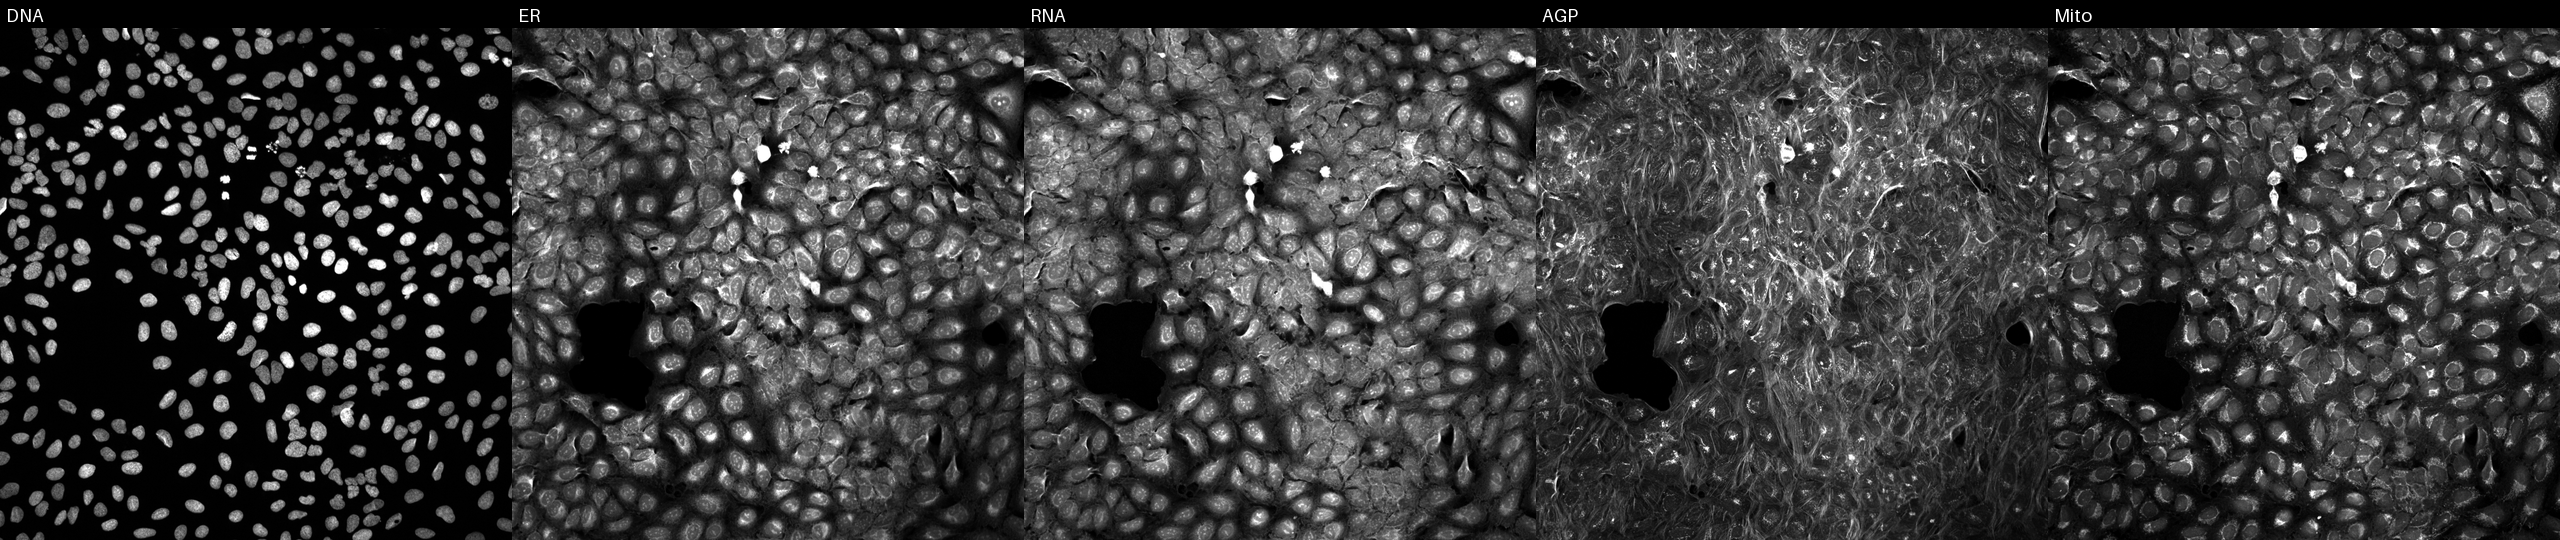
JUMP Cell Painting — TARGET2 plate. U2OS cells treated with a small-molecule compound (JUMP id JCP2022_029868). Channels (left→right): Hoechst 33342, concanavalin A, SYTO 14, phalloidin and WGA, MitoTracker.